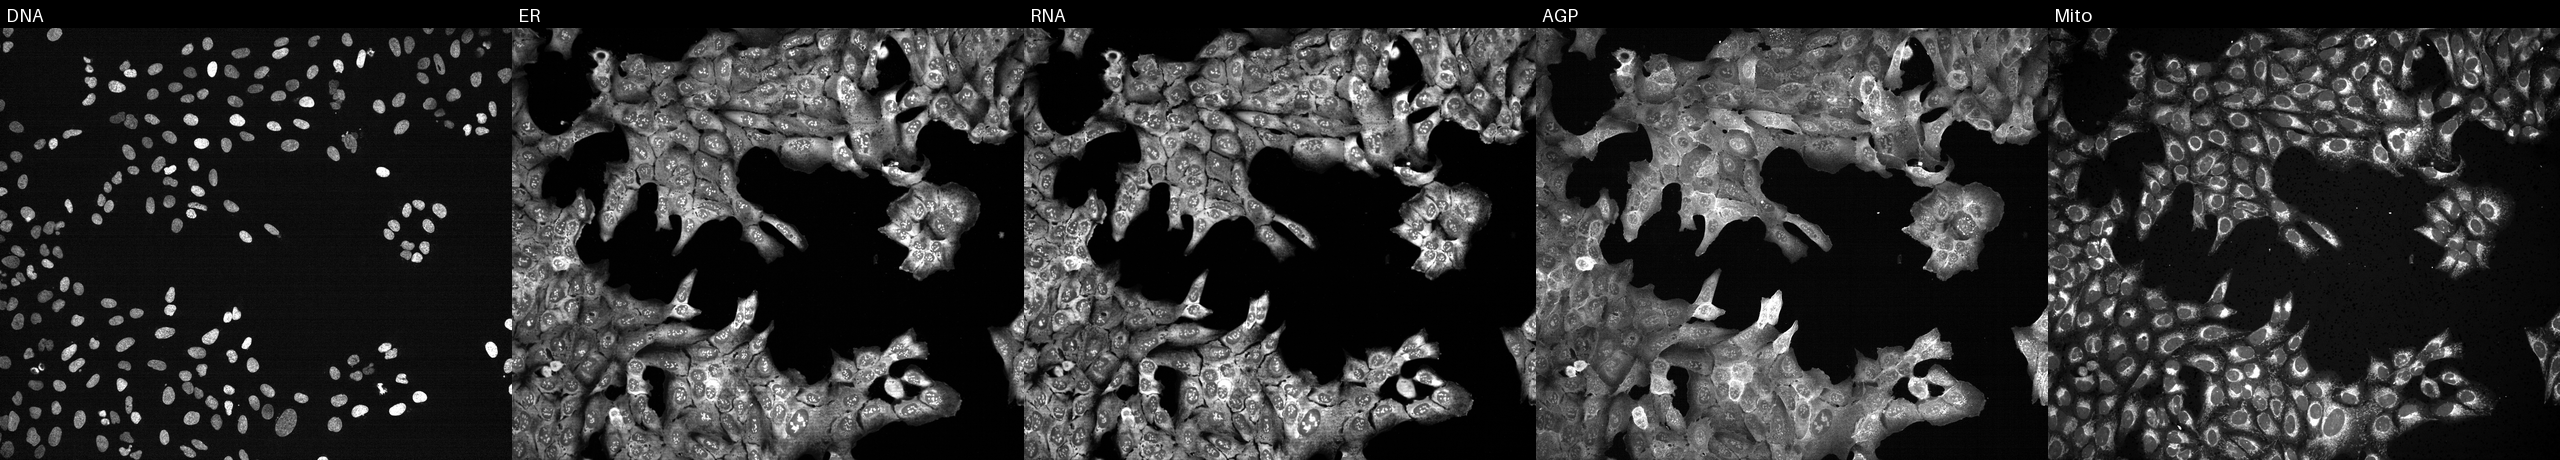
Panels show, left to right, DNA, ER, RNA, AGP, and Mito. U2OS osteosarcoma cells CRISPR-edited to disrupt BNIP1 (JUMP id JCP2022_800909). Cell Painting assay, JUMP-CP dataset. Source 13, plate CP-CC9-R4-03, well E20.